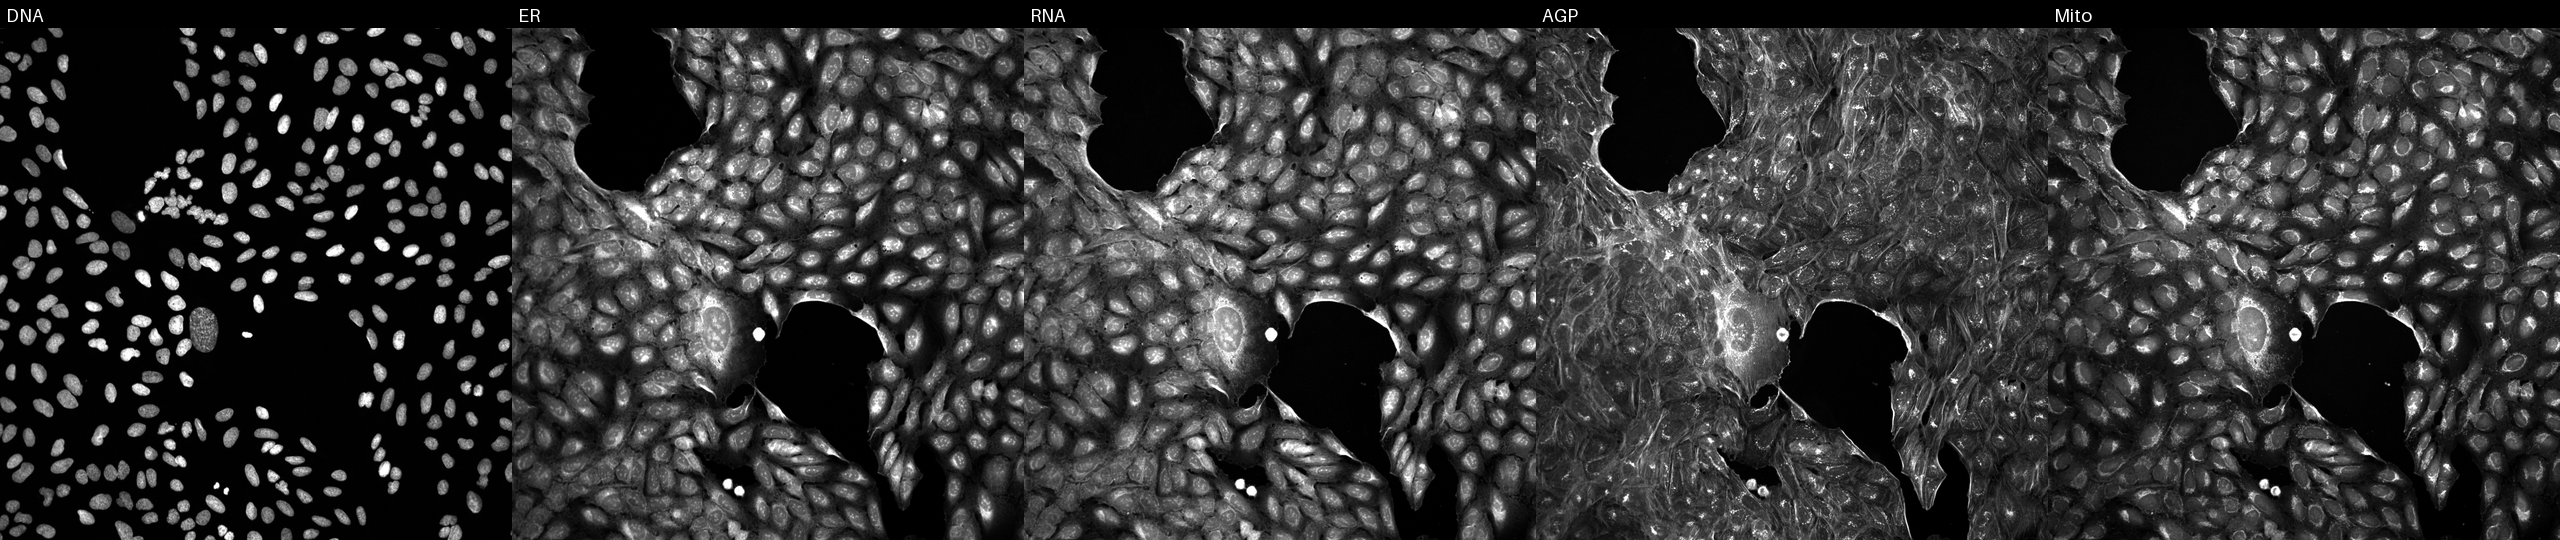
High-content fluorescence microscopy (Cell Painting). Cell line: U2OS. Perturbation: exposed to DMSO alone as a negative control. Channels (left→right): DNA (nuclei); ER (endoplasmic reticulum); RNA (nucleoli and cytoplasmic RNA); AGP (actin cytoskeleton, Golgi, and plasma membrane); Mito (mitochondria). Source 5, plate APTJUM106, well F02.